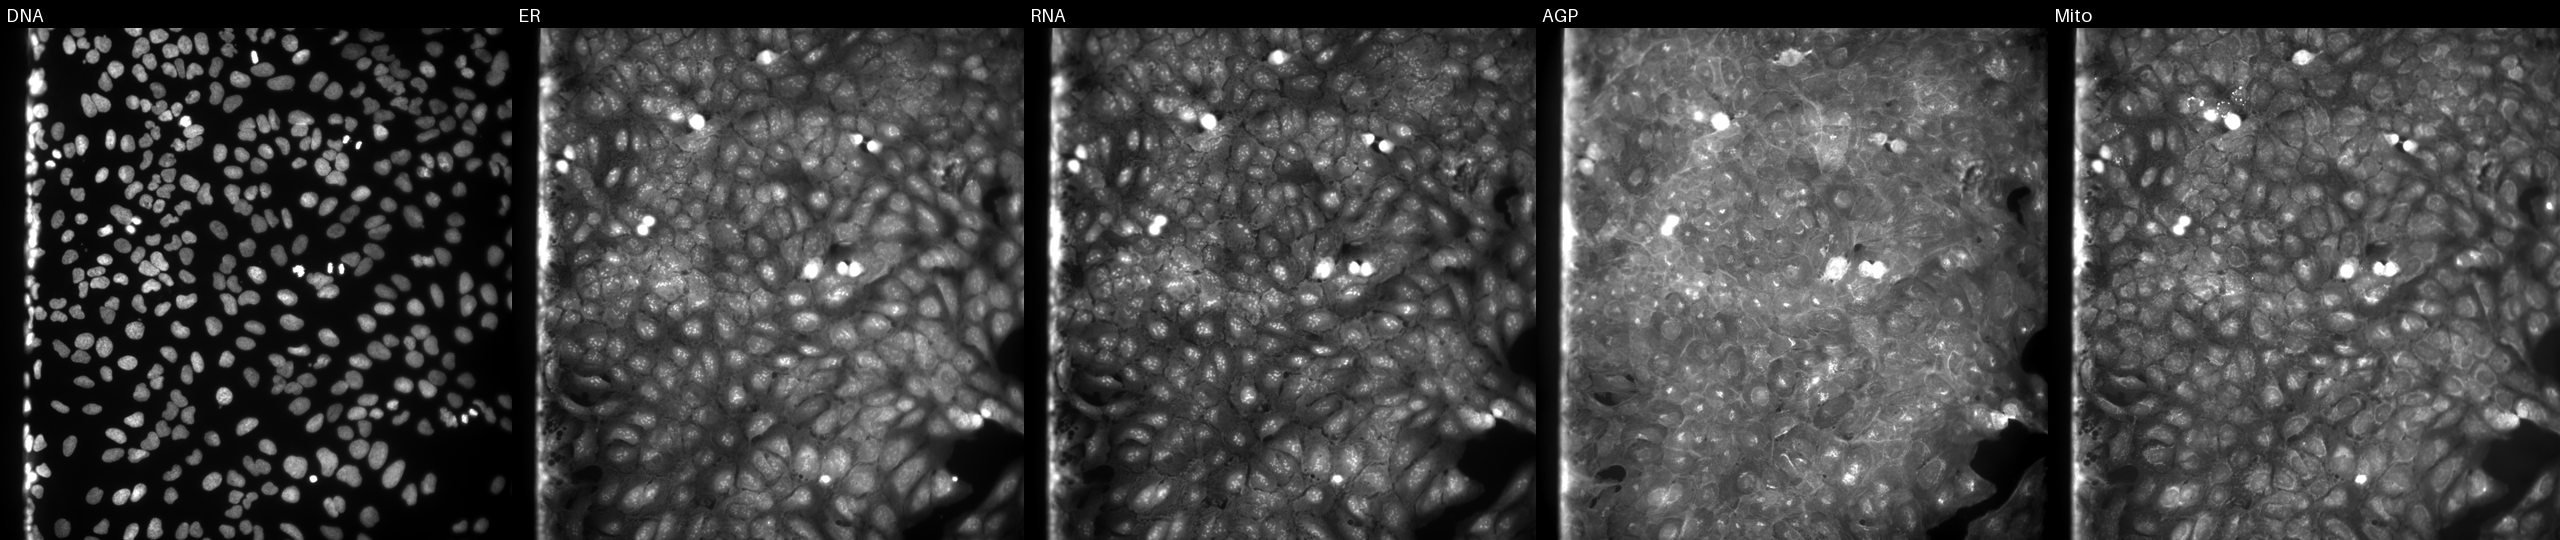
JUMP Cell Painting — COMPOUND plate. U2OS cells perturbed with a small-molecule compound. Channels (left→right): Hoechst 33342, concanavalin A, SYTO 14, phalloidin and WGA, MitoTracker.